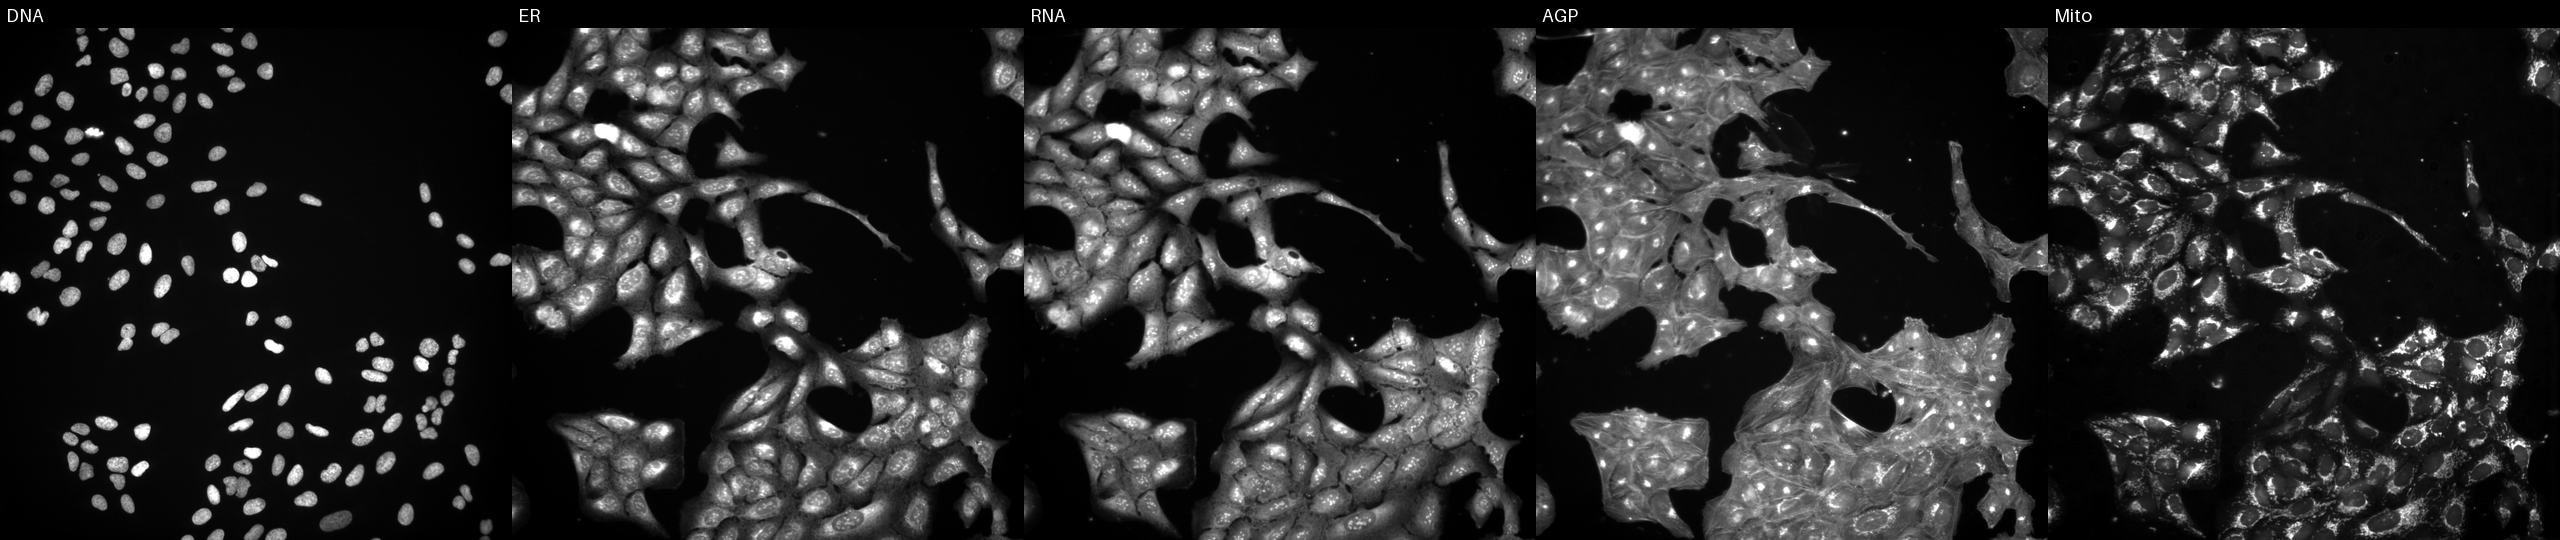
Panels show, left to right, DNA (nuclei); ER (endoplasmic reticulum); RNA (nucleoli and cytoplasmic RNA); AGP (actin cytoskeleton, Golgi, and plasma membrane); Mito (mitochondria). U2OS osteosarcoma cells treated with a small-molecule compound (InChIKey JZKQPBQFULMPPG-UHFFFAOYSA-N) (JUMP id JCP2022_043139). Cell Painting assay, JUMP-CP dataset. Source 3, plate BR5867a3, well N03.